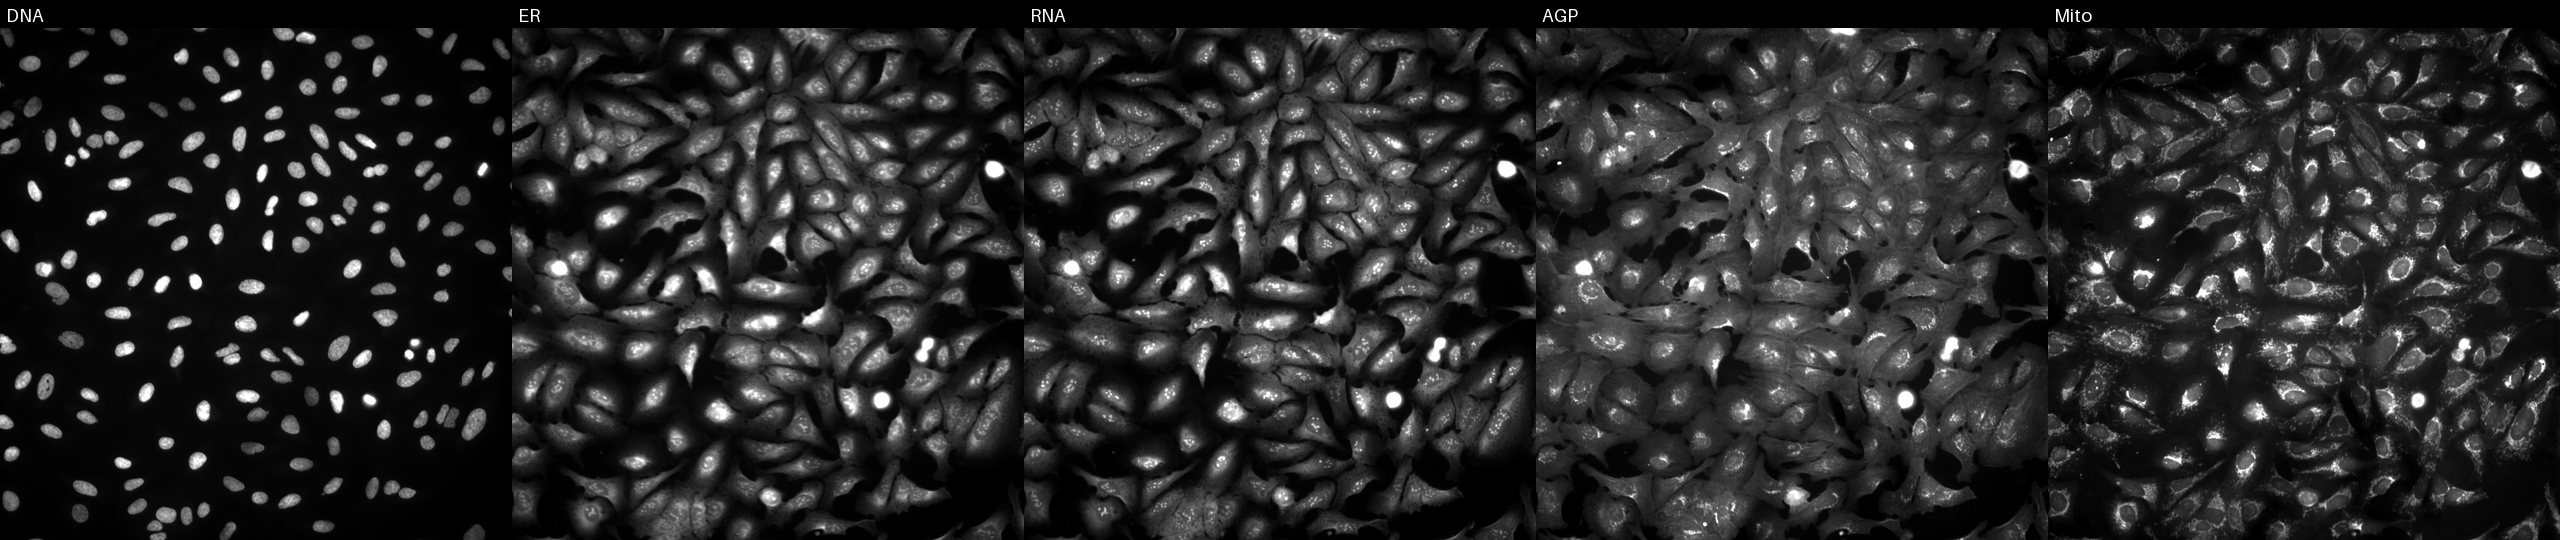
Five-channel Cell Painting image of U2OS cells expressing LUCIFERASE (ORF negative control). Channels (left→right): DNA (nuclei); ER (endoplasmic reticulum); RNA (nucleoli and cytoplasmic RNA); AGP (actin cytoskeleton, Golgi, and plasma membrane); Mito (mitochondria).